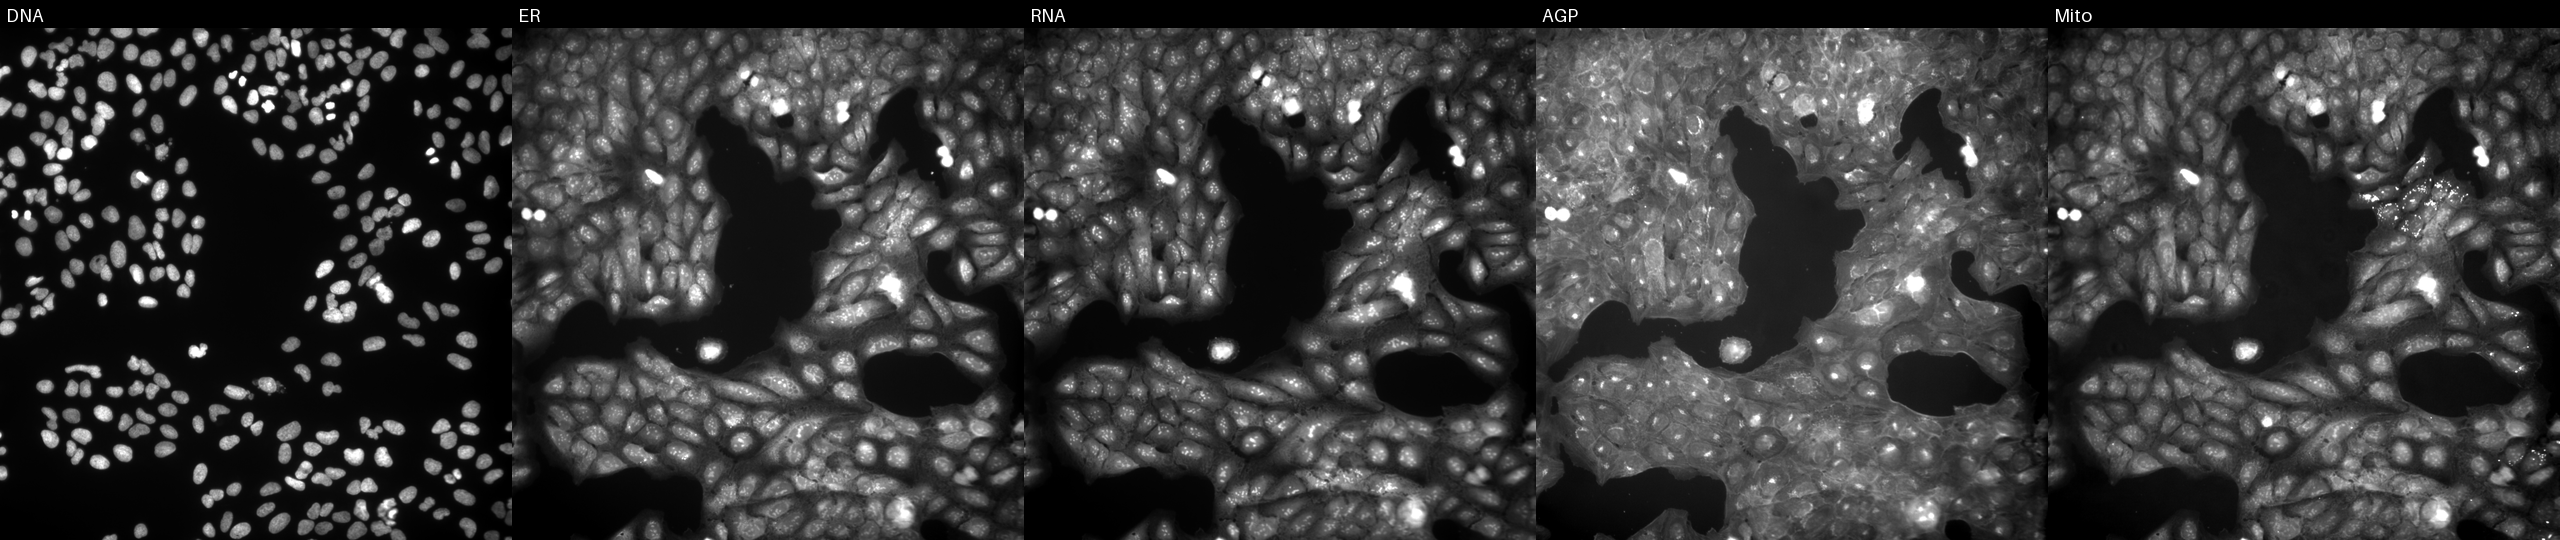
U2OS cells, Cell Painting assay, treated with a small-molecule compound (JUMP id JCP2022_001262). From left to right: DNA, ER, RNA, AGP, and Mito. Each panel is percentile-stretched 16-bit fluorescence.